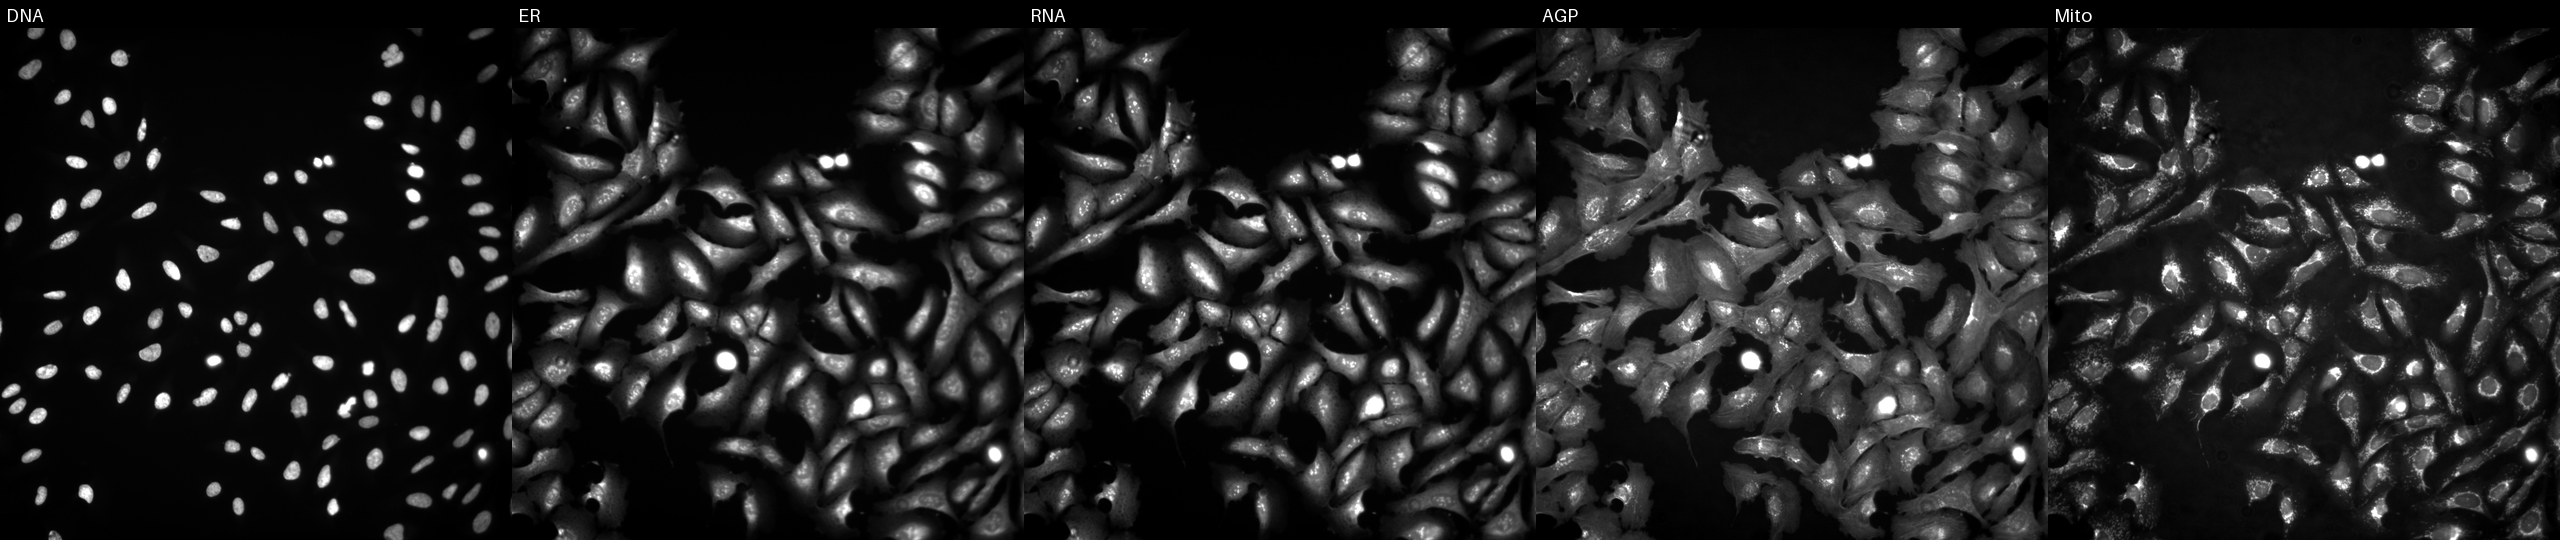
JUMP Cell Painting — ORF plate. U2OS cells with APOC2 overexpressed (ORF). Panels show, left to right, DNA, ER, RNA, AGP, and Mito. Source 4, plate BR00124787, well K22.